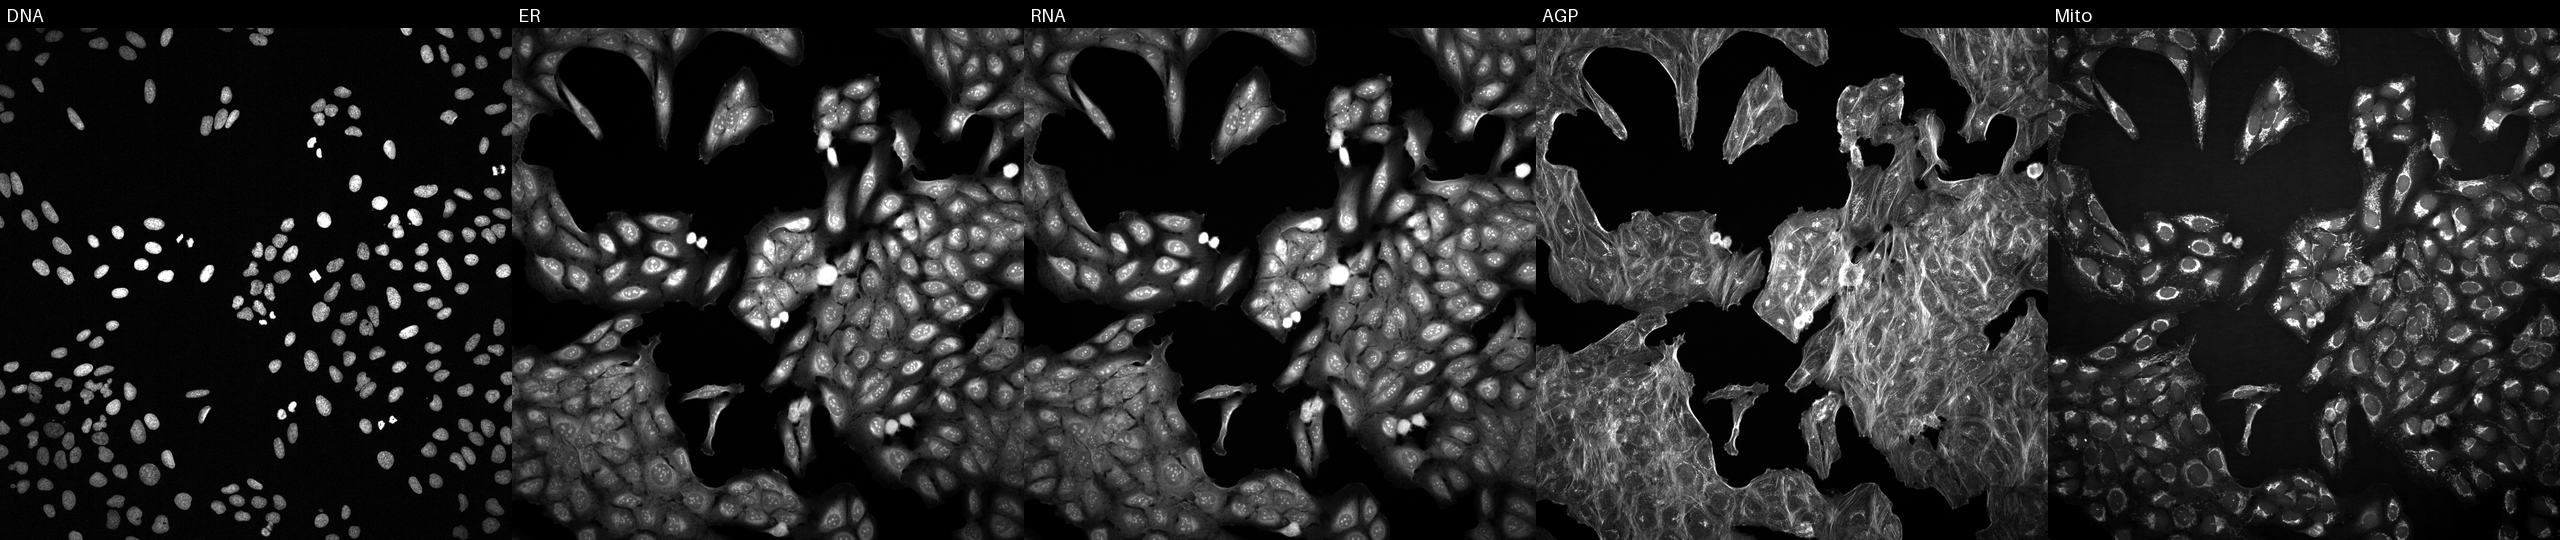
This image strip shows the five Cell Painting channels for a single field of U2OS cells with an unidentified perturbation (not annotated in JUMP metadata). Channels (left→right): DNA, ER, RNA, AGP, and Mito. Source 2, plate 1053601763, well J12.